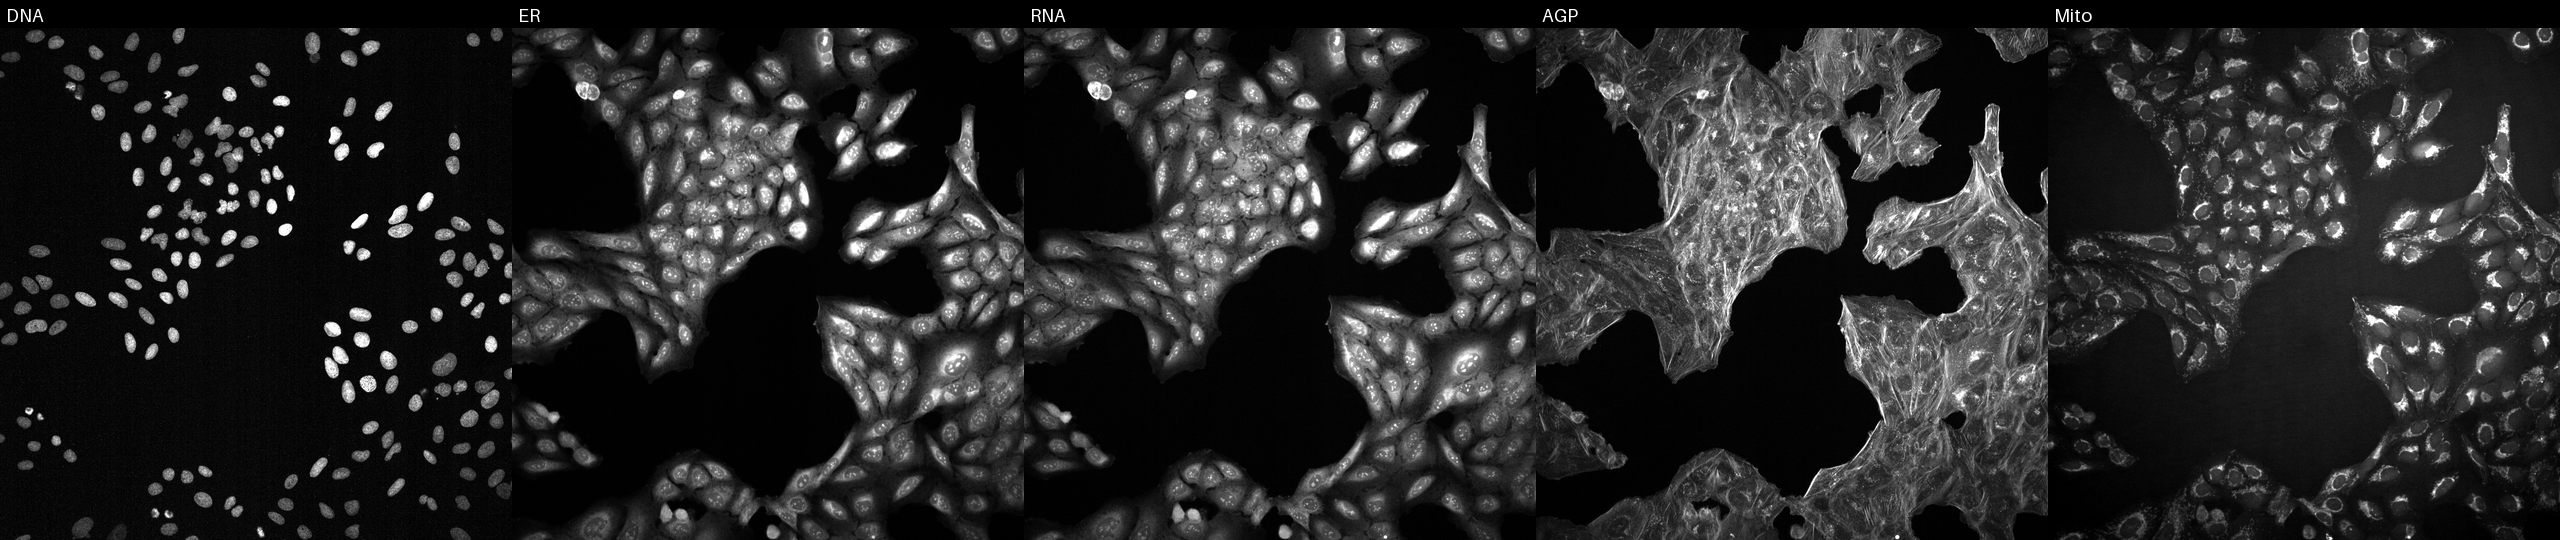
JUMP Cell Painting — TARGET2 plate. U2OS cells treated with a small-molecule compound (InChIKey MVCQKIKWYUURMU-UHFFFAOYSA-N). The five panels, left to right, show DNA, ER, RNA, AGP, and Mito.